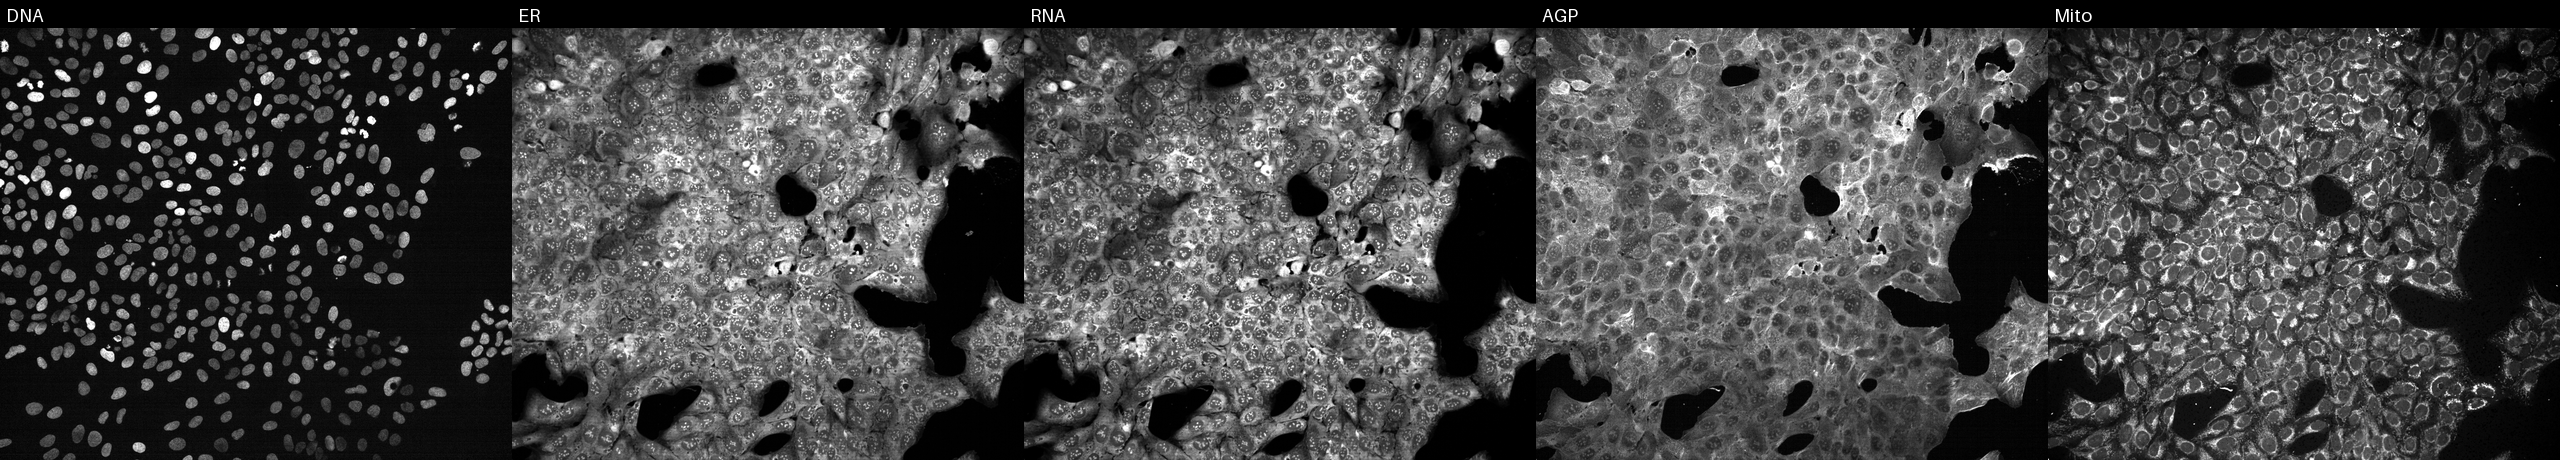
Five-channel Cell Painting image of U2OS cells exposed to the positive-control compound LY2109761 (JUMP id JCP2022_035095). From left to right: DNA, ER, RNA, AGP, and Mito.